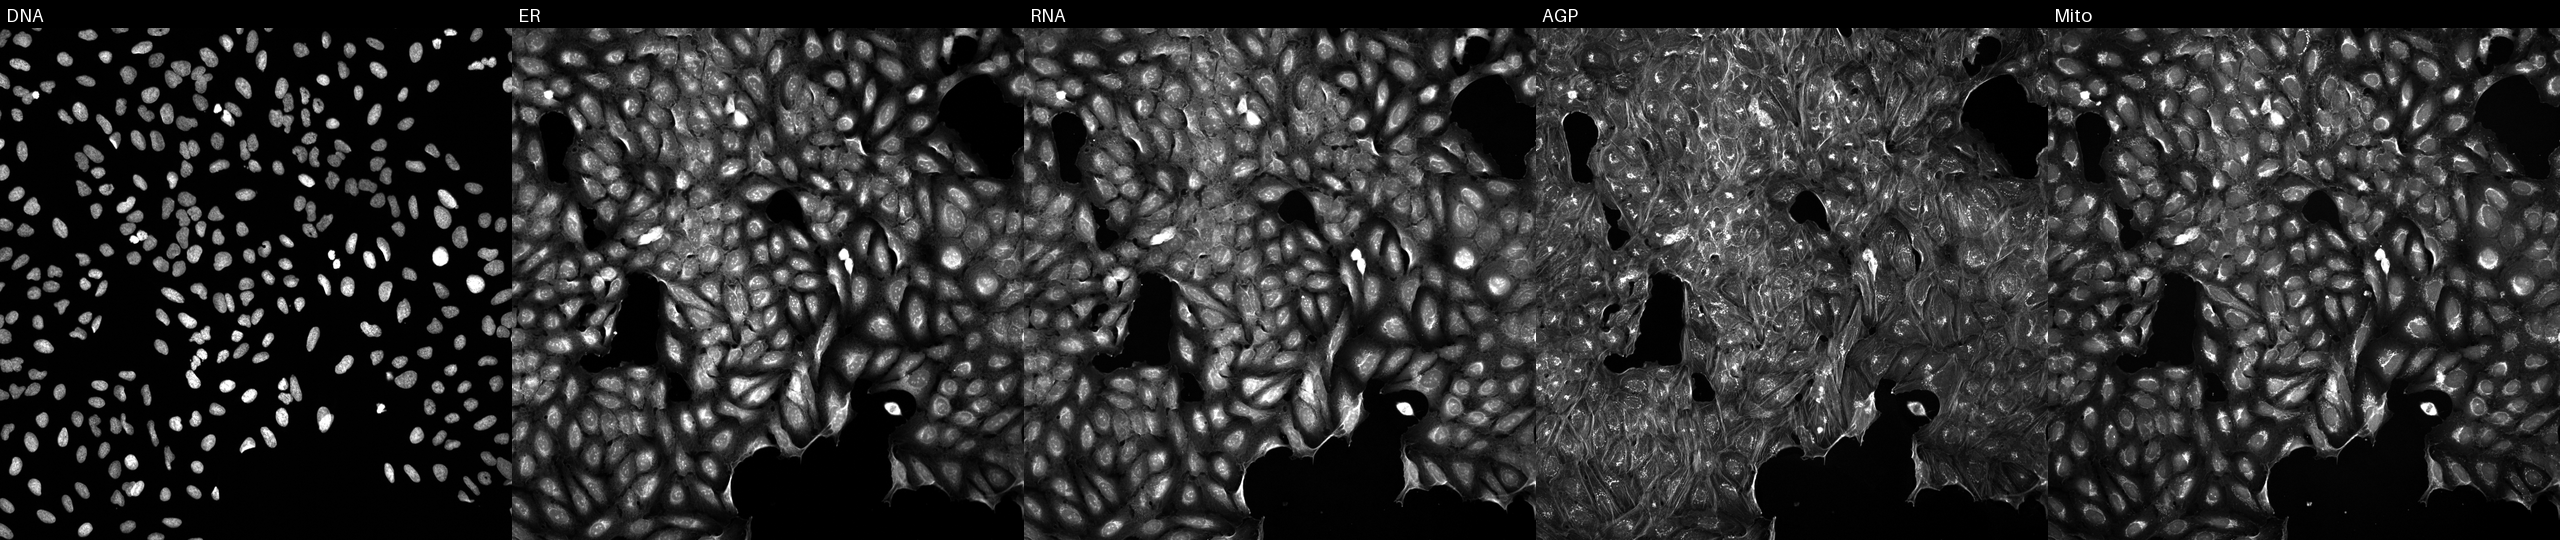
U2OS cells, Cell Painting assay, exposed to a small-molecule compound. Panels show, left to right, Hoechst 33342, concanavalin A, SYTO 14, phalloidin and WGA, MitoTracker. Each panel is percentile-stretched 16-bit fluorescence. Source 5, plate APTJUM105, well L13.